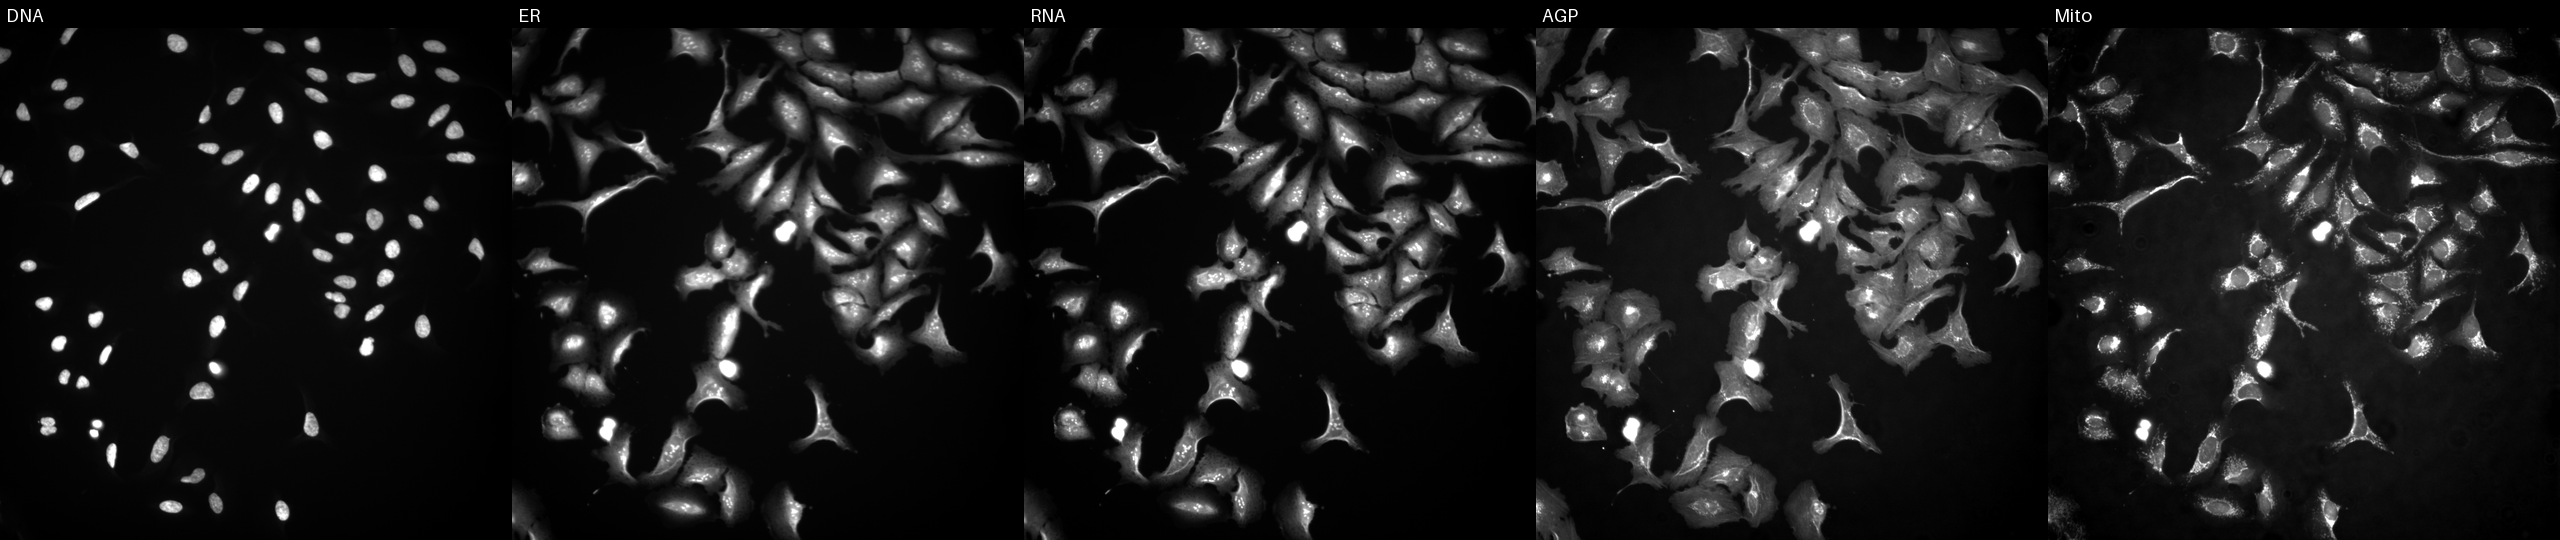
This image strip shows the five Cell Painting channels for a single field of U2OS cells overexpressing MORF4L1 via ORF transduction. Panels show, left to right, Hoechst 33342, concanavalin A, SYTO 14, phalloidin and WGA, MitoTracker. Source 4, plate BR00117035, well G07.